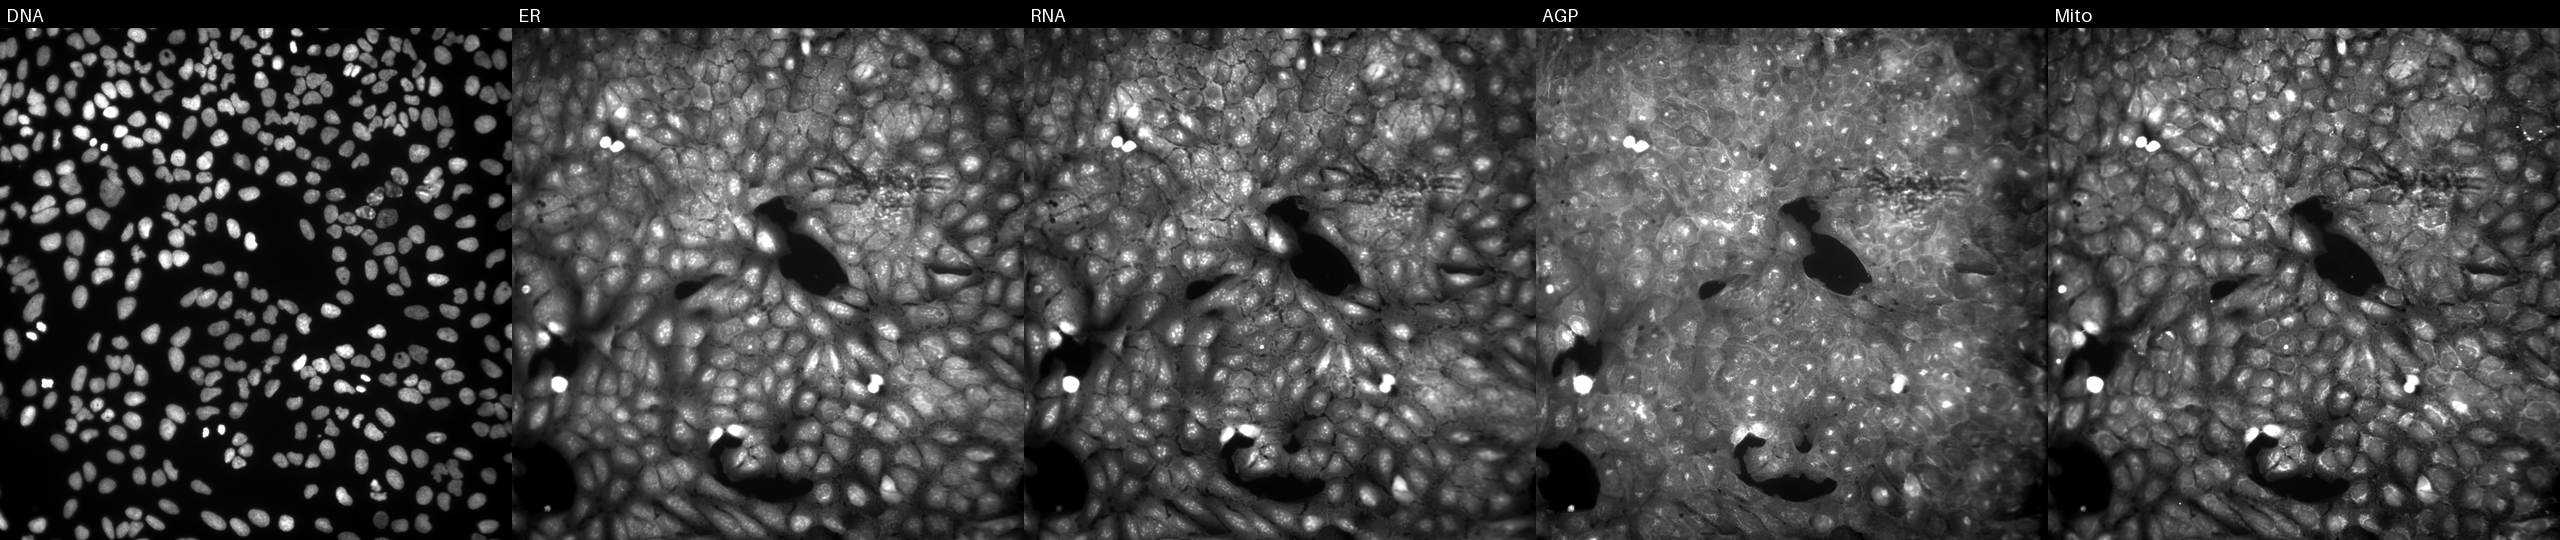
The five panels, left to right, show Hoechst 33342, concanavalin A, SYTO 14, phalloidin and WGA, MitoTracker. U2OS osteosarcoma cells exposed to a small-molecule compound (InChIKey DRNHVVJPFSVOGD-UHFFFAOYSA-N) (JUMP id JCP2022_017756). Cell Painting assay, JUMP-CP dataset. Source 9, plate GR00003381, well J45.